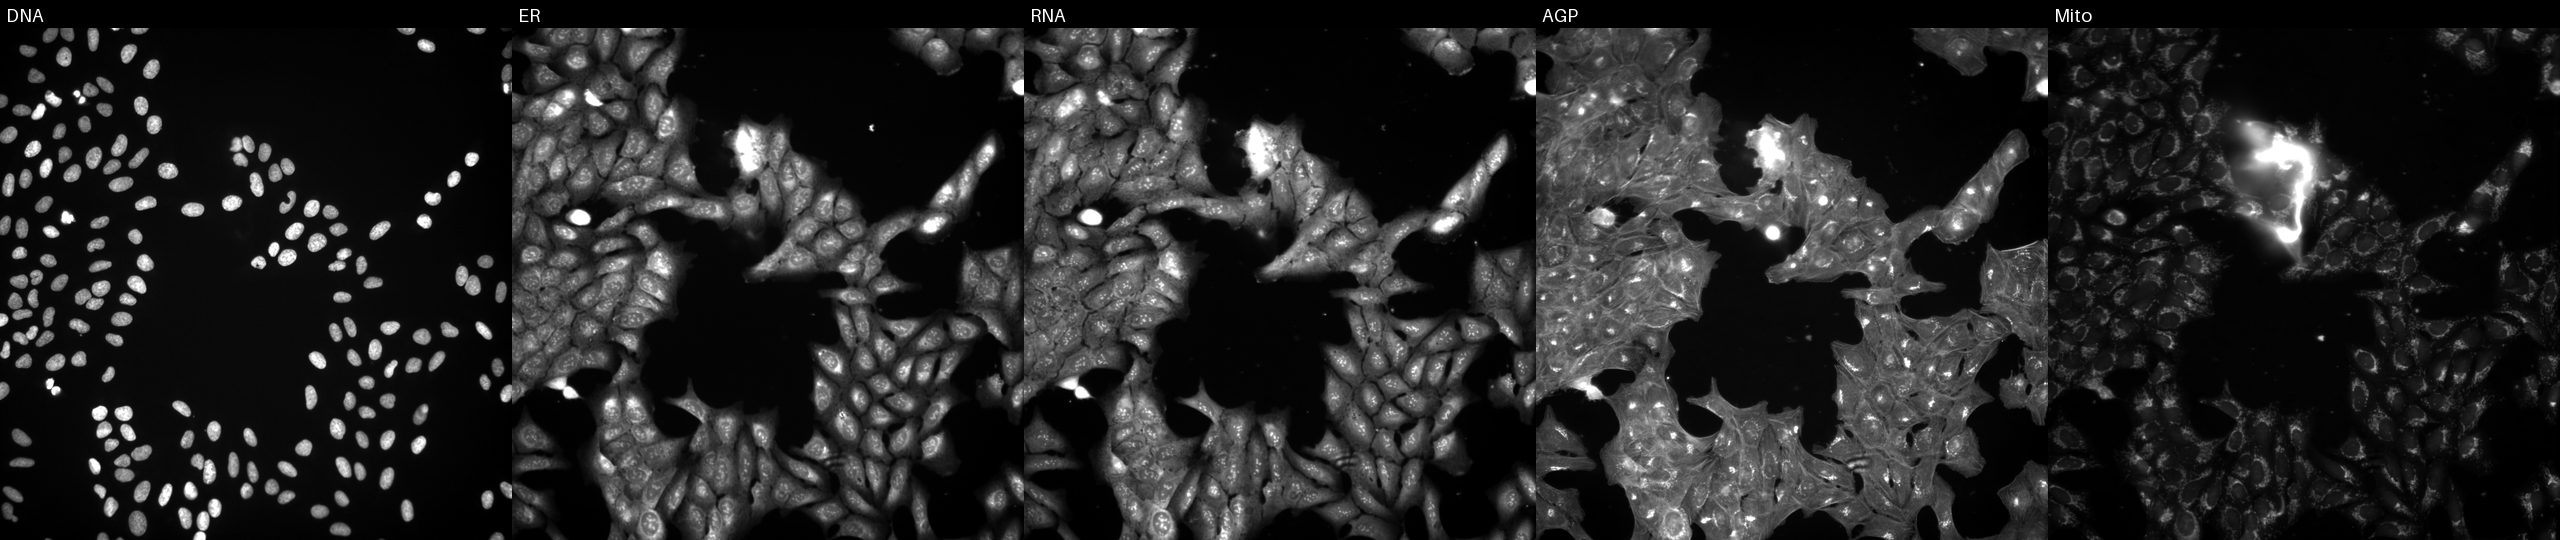
This image strip shows the five Cell Painting channels for a single field of U2OS cells exposed to a small-molecule compound. From left to right: Hoechst 33342, concanavalin A, SYTO 14, phalloidin and WGA, MitoTracker.